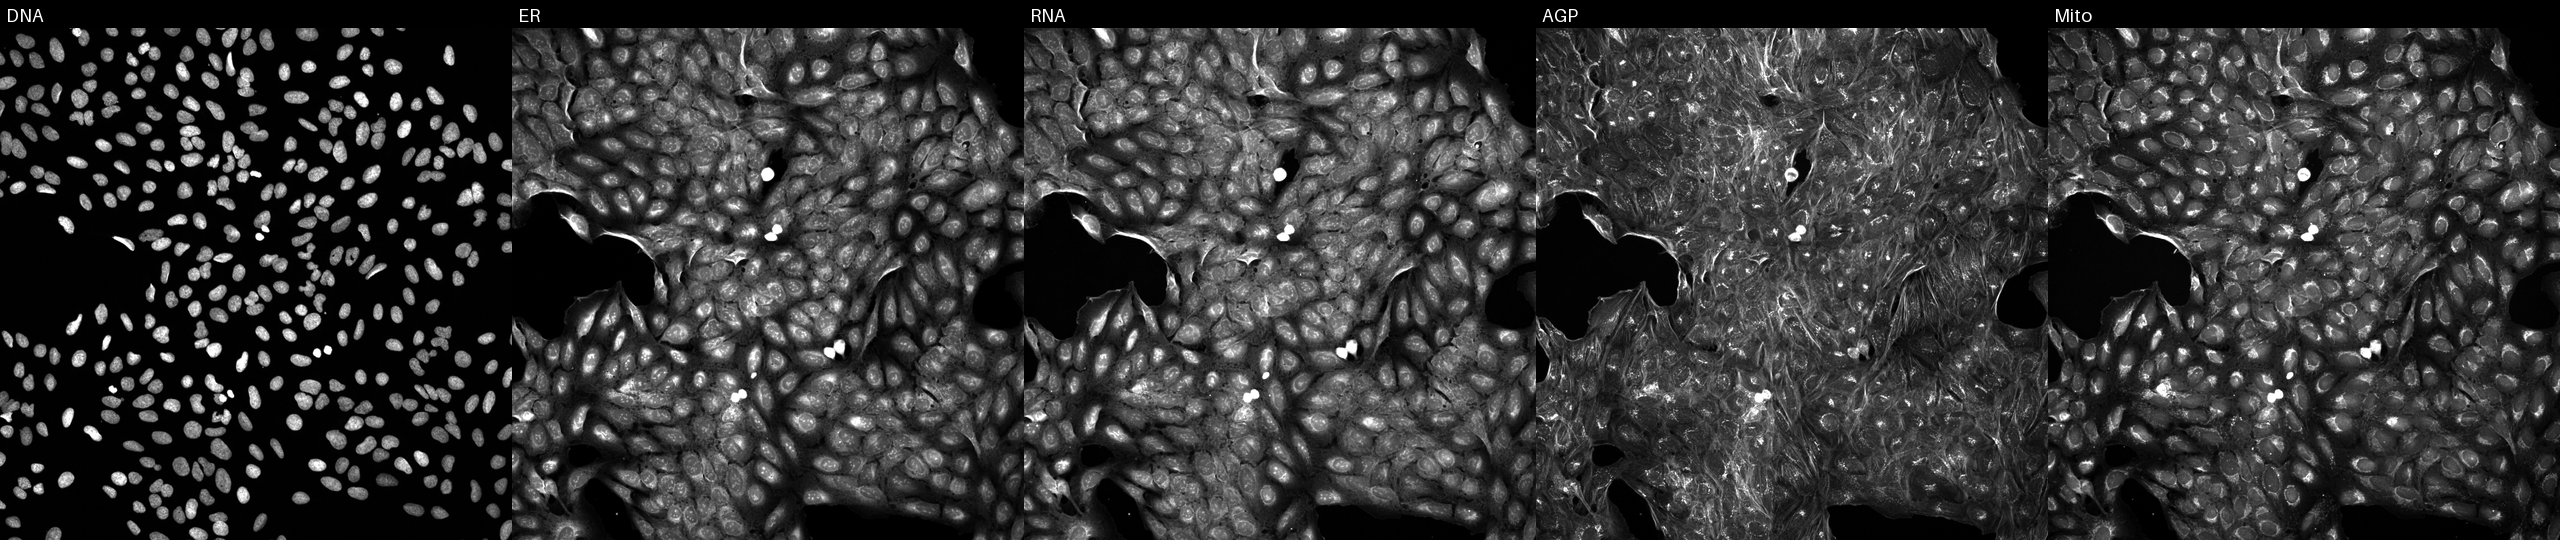
U2OS cells, Cell Painting assay, perturbed with a small-molecule compound (InChIKey GUKFKQGUZHLGSP-UHFFFAOYSA-N) (JUMP id JCP2022_027839). The five panels, left to right, show Hoechst 33342, concanavalin A, SYTO 14, phalloidin and WGA, MitoTracker. Each panel is percentile-stretched 16-bit fluorescence. Source 5, plate APTJUM105, well I09.